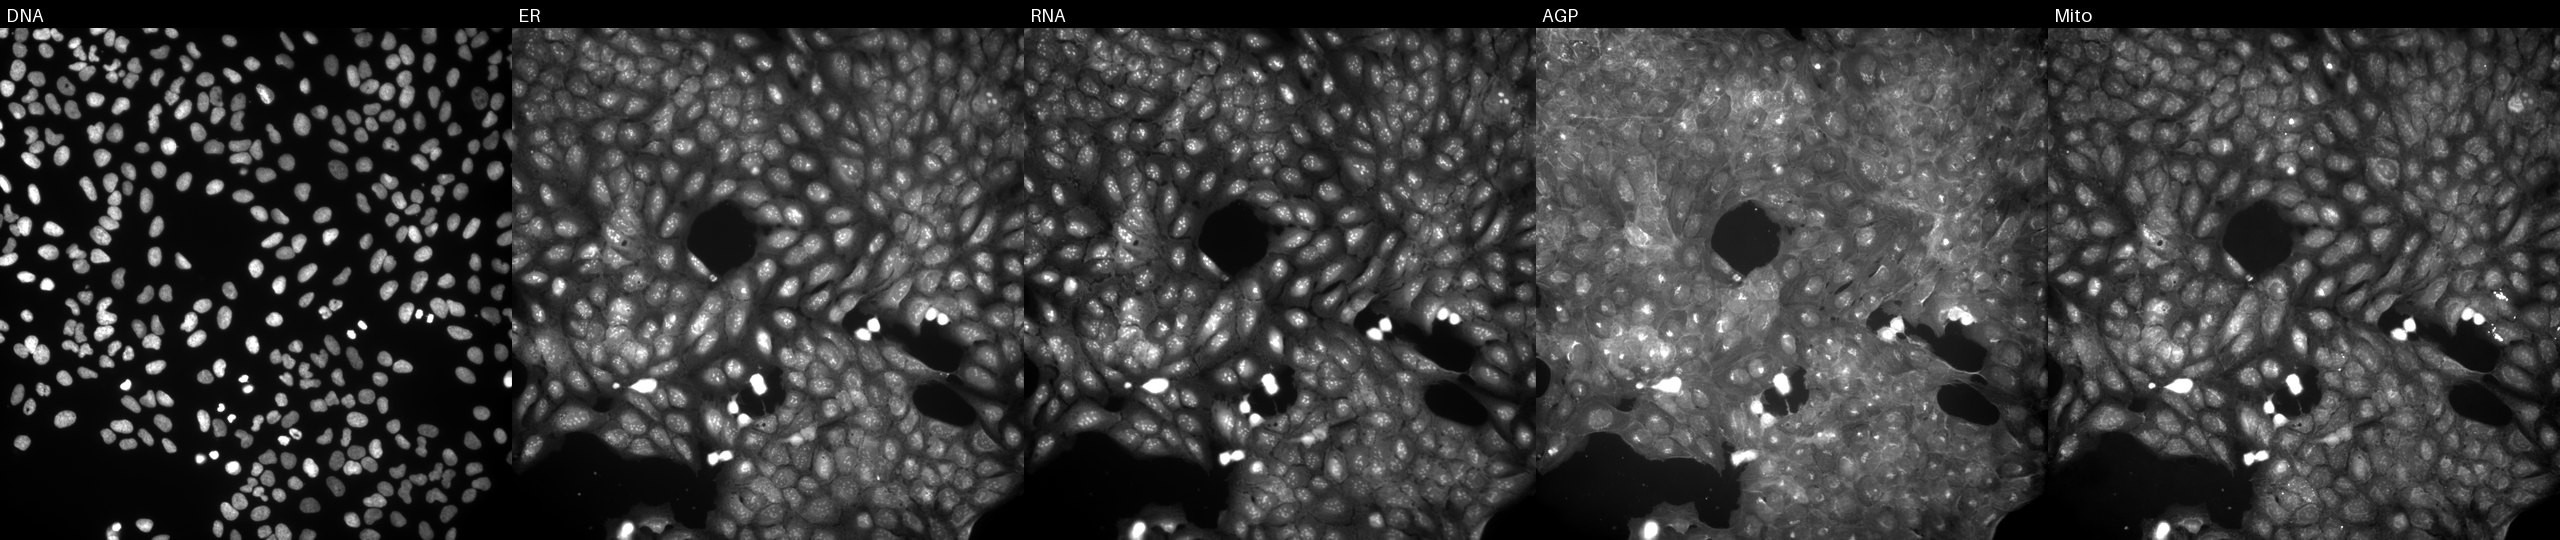
JUMP Cell Painting — COMPOUND plate. U2OS cells perturbed with a small-molecule compound (InChIKey AGMBOWLKHLHECT-UHFFFAOYSA-N) [SMILES: CS(=O)(=O)N(Cc1ccccc1)c1ccc(C(=O)NCc2ccccc2)cc1] (JUMP id JCP2022_001262). The five panels, left to right, show DNA (nuclei); ER (endoplasmic reticulum); RNA (nucleoli and cytoplasmic RNA); AGP (actin cytoskeleton, Golgi, and plasma membrane); Mito (mitochondria). Source 9, plate GR00003382, well R32.